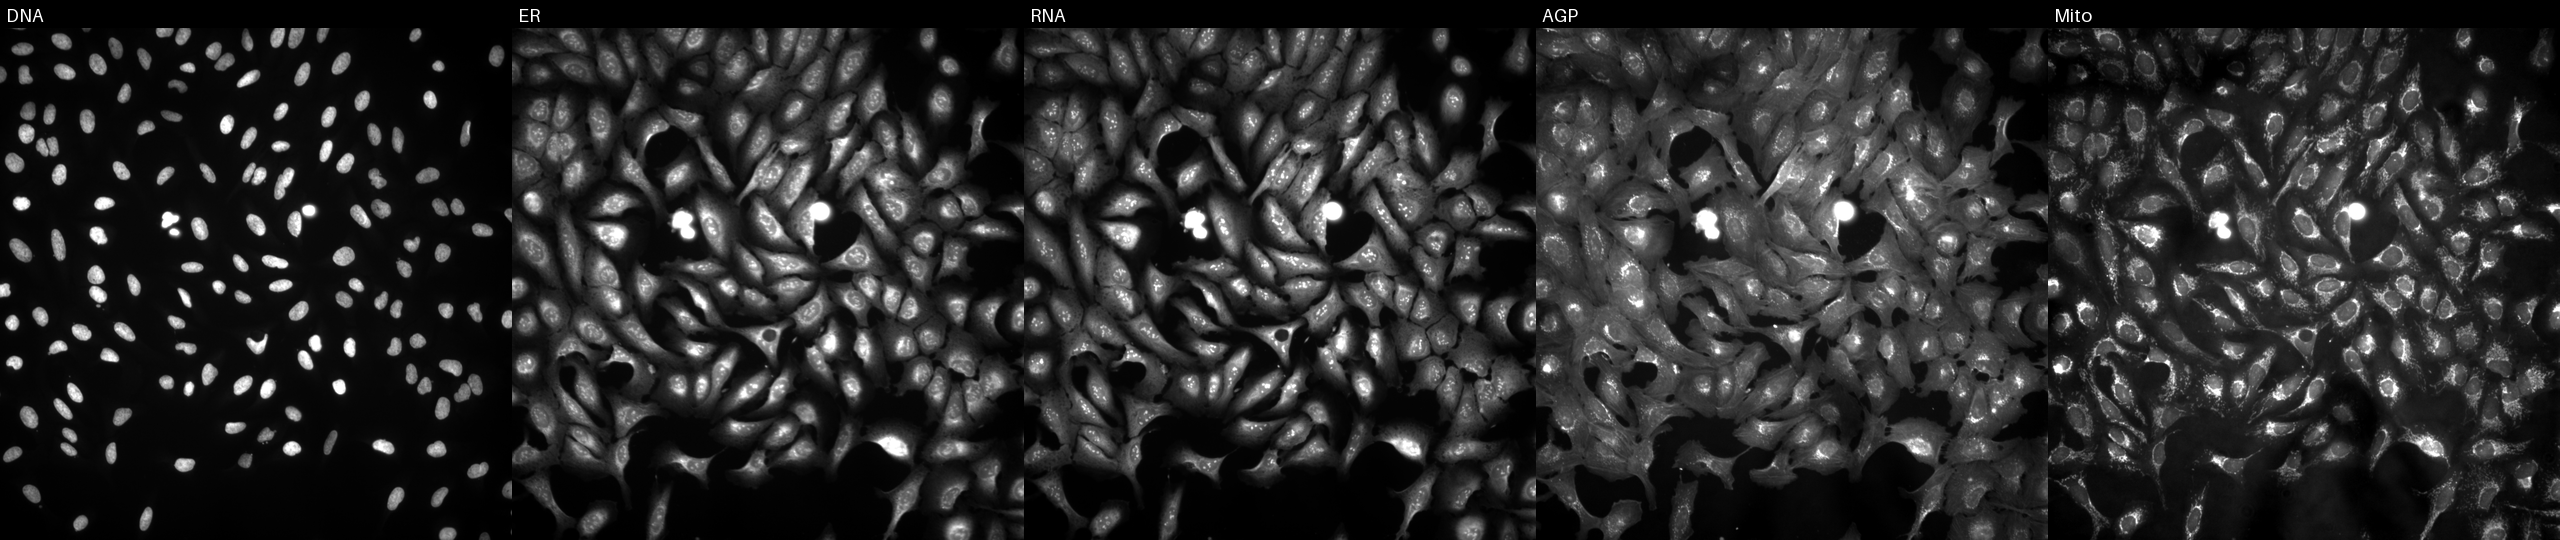
U2OS cells, Cell Painting assay, transduced with an ORF construct for TOP3B (JUMP id JCP2022_906853). Channels (left→right): DNA, ER, RNA, AGP, and Mito. Each panel is percentile-stretched 16-bit fluorescence. Source 4, plate BR00121543, well A09.